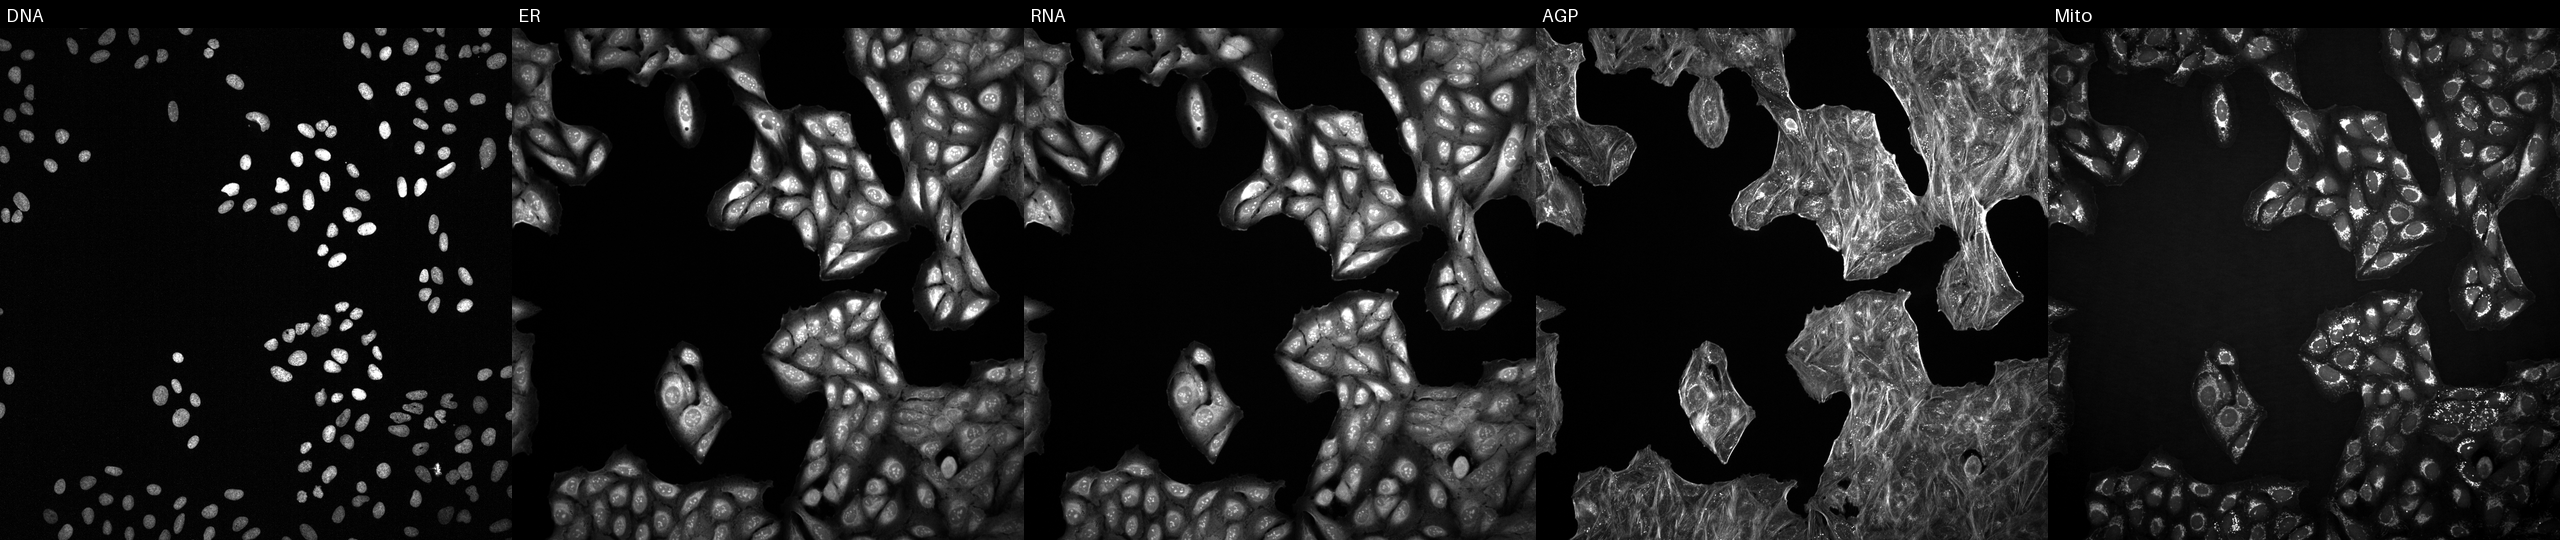
High-content fluorescence microscopy (Cell Painting). Cell line: U2OS. Perturbation: perturbed with a small-molecule compound (InChIKey FWKVWOYBSVLAAX-UHFFFAOYSA-N). The five panels, left to right, show DNA (nuclei); ER (endoplasmic reticulum); RNA (nucleoli and cytoplasmic RNA); AGP (actin cytoskeleton, Golgi, and plasma membrane); Mito (mitochondria).